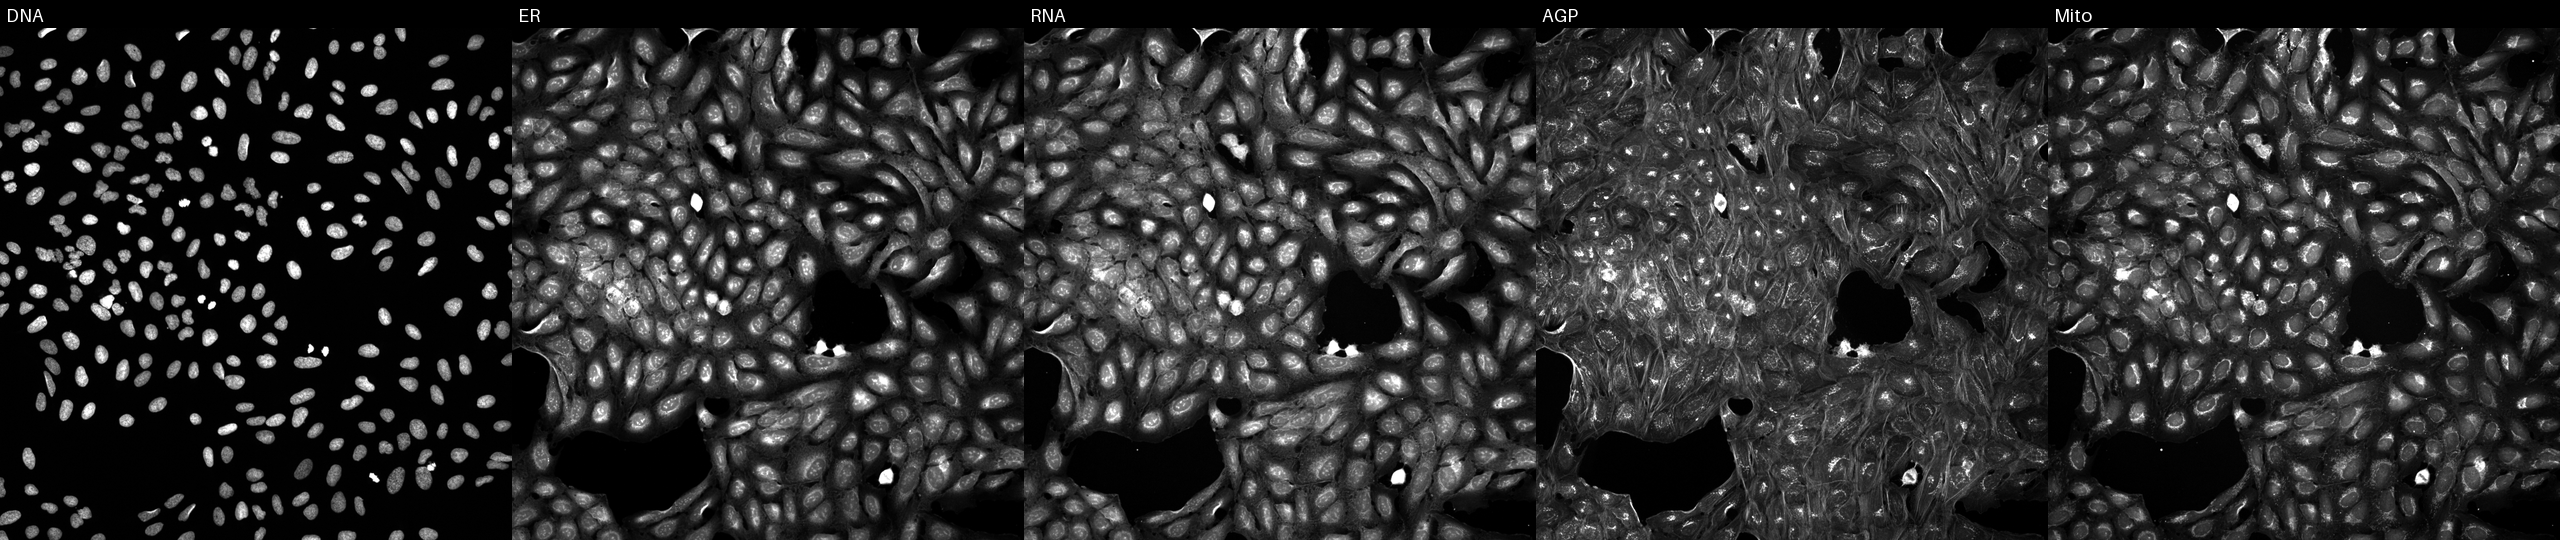
The five panels, left to right, show Hoechst 33342, concanavalin A, SYTO 14, phalloidin and WGA, MitoTracker. U2OS osteosarcoma cells treated with DMSO vehicle only (negative control). Cell Painting assay, JUMP-CP dataset.